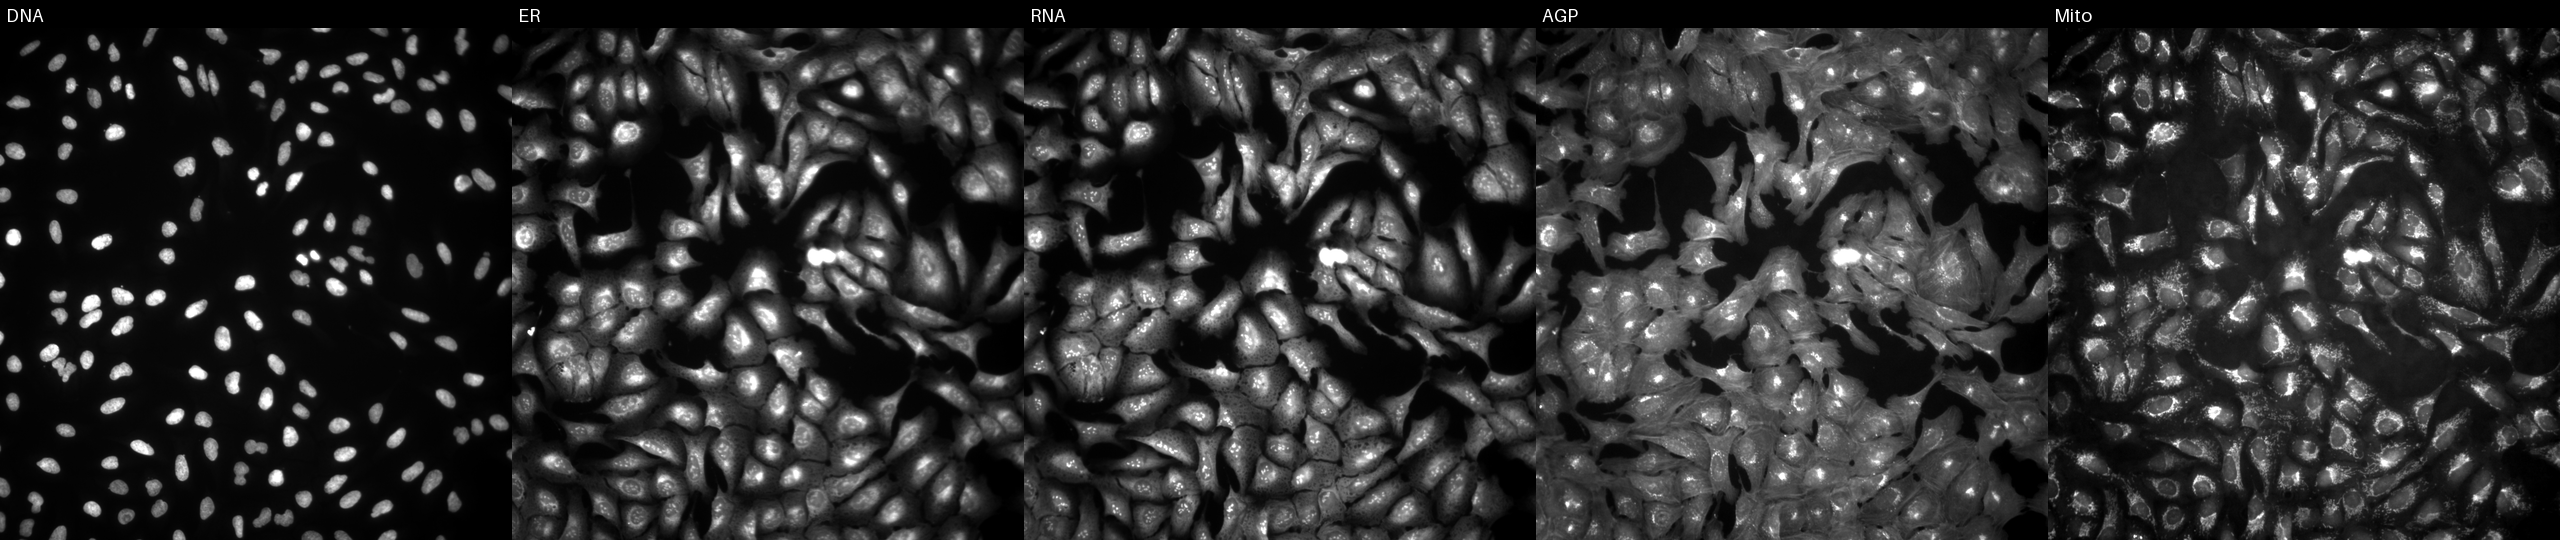
High-content fluorescence microscopy (Cell Painting). Cell line: U2OS. Perturbation: overexpressing FBXO28 via ORF transduction (JUMP id JCP2022_902568). Channels (left→right): DNA (nuclei); ER (endoplasmic reticulum); RNA (nucleoli and cytoplasmic RNA); AGP (actin cytoskeleton, Golgi, and plasma membrane); Mito (mitochondria).